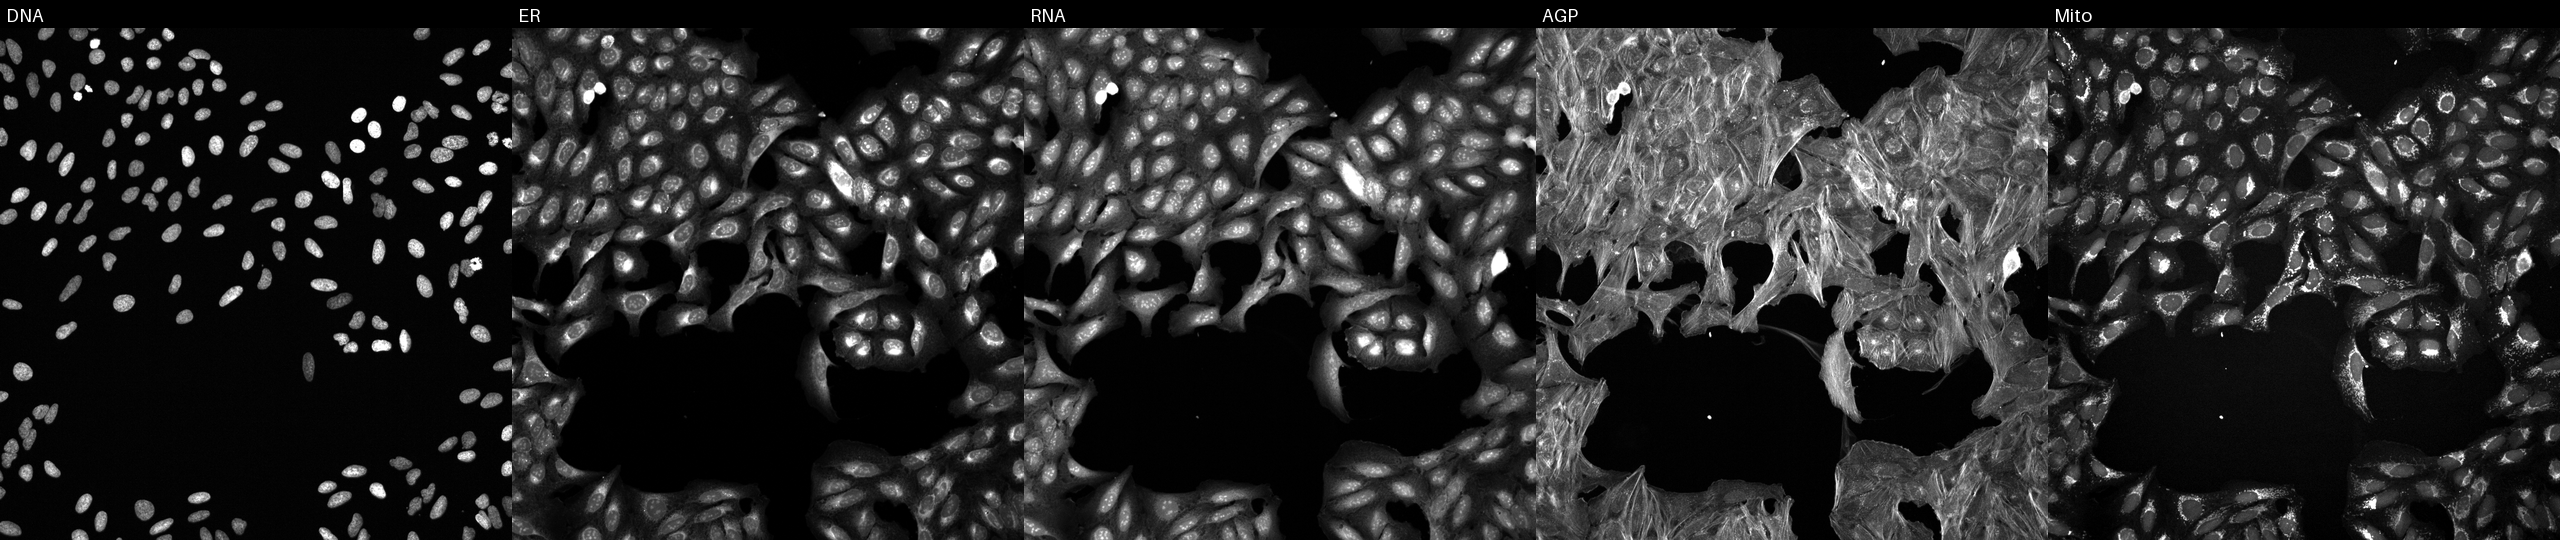
Five-channel Cell Painting image of U2OS cells exposed to a small-molecule compound [SMILES: COc1cccc(C(=O)Nc2c(-c3cccs3)n[nH]c2C)c1] (JUMP id JCP2022_023598). Channels (left→right): Hoechst 33342, concanavalin A, SYTO 14, phalloidin and WGA, MitoTracker. Source 6, plate 110000293083, well F15.